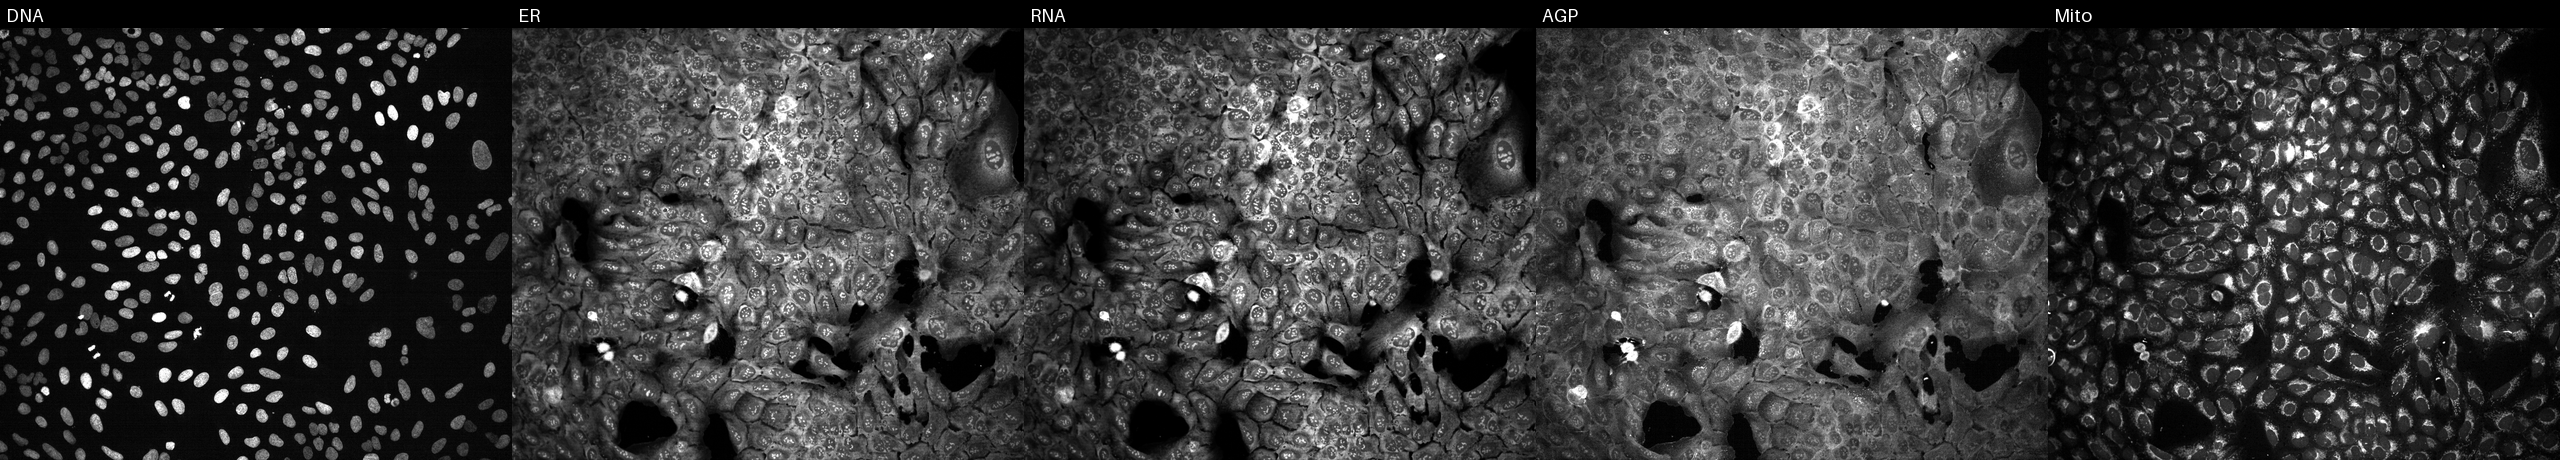
U2OS cells, Cell Painting assay, with MAP2 knocked out by CRISPR. From left to right: DNA (nuclei); ER (endoplasmic reticulum); RNA (nucleoli and cytoplasmic RNA); AGP (actin cytoskeleton, Golgi, and plasma membrane); Mito (mitochondria). Each panel is percentile-stretched 16-bit fluorescence.